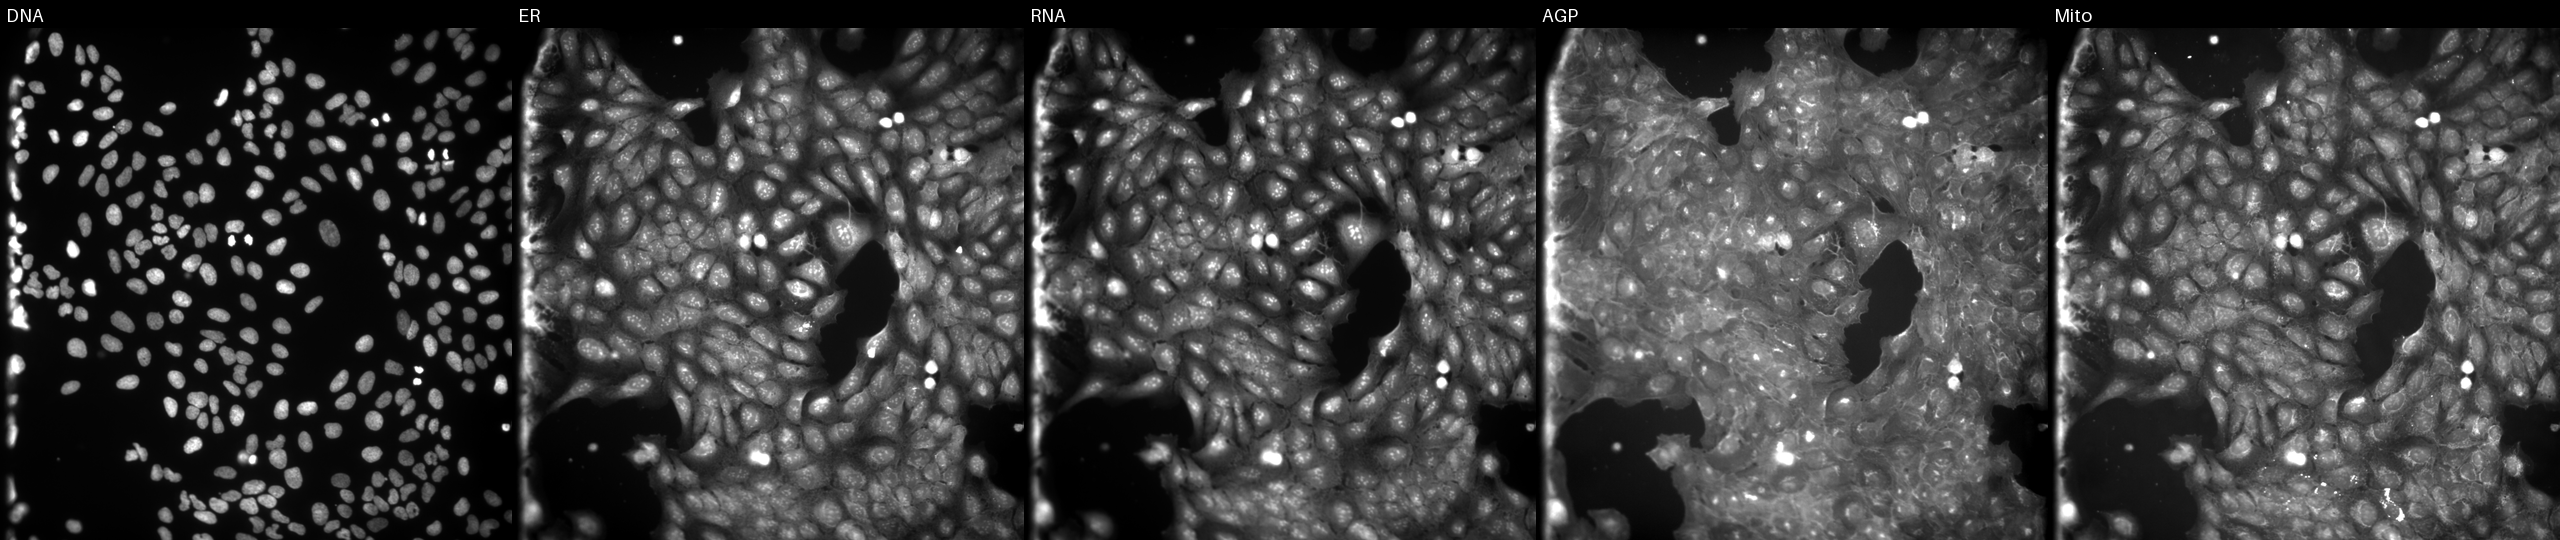
U2OS cells, Cell Painting assay, treated with a small-molecule compound. Channels (left→right): DNA (nuclei); ER (endoplasmic reticulum); RNA (nucleoli and cytoplasmic RNA); AGP (actin cytoskeleton, Golgi, and plasma membrane); Mito (mitochondria). Each panel is percentile-stretched 16-bit fluorescence. Source 9, plate GR00003382, well V06.